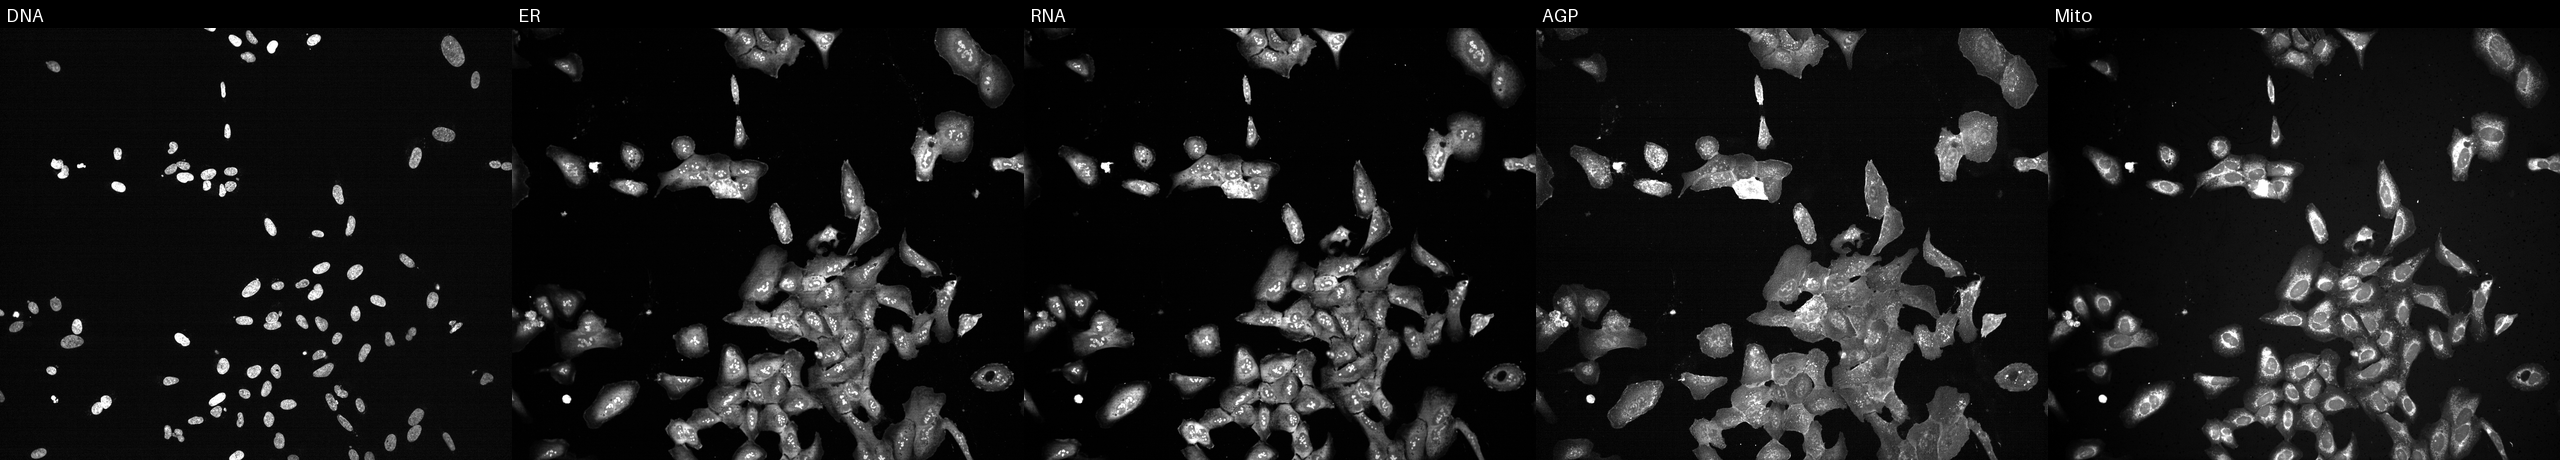
This image strip shows the five Cell Painting channels for a single field of U2OS cells CRISPR-edited to disrupt MAT2A. Channels (left→right): DNA, ER, RNA, AGP, and Mito. Source 13, plate CP-CC9-R5-01, well M18.